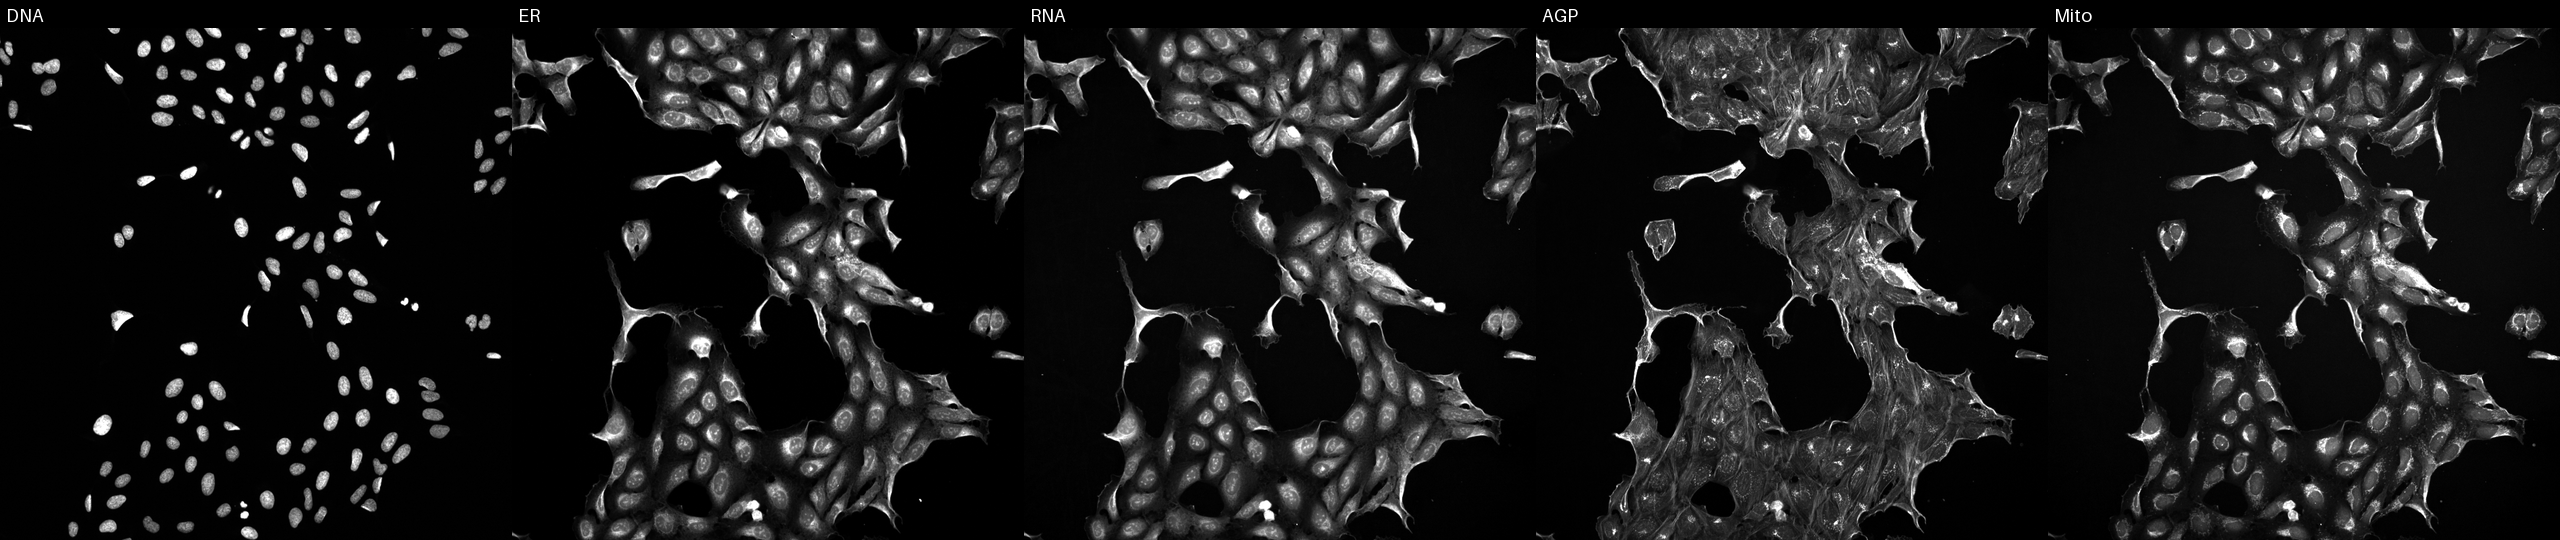
JUMP Cell Painting — TARGET2 plate. U2OS cells exposed to a small-molecule compound (InChIKey IIQUYGWWHIHOCF-UHFFFAOYSA-N) (JUMP id JCP2022_035296). Channels (left→right): DNA (nuclei); ER (endoplasmic reticulum); RNA (nucleoli and cytoplasmic RNA); AGP (actin cytoskeleton, Golgi, and plasma membrane); Mito (mitochondria).